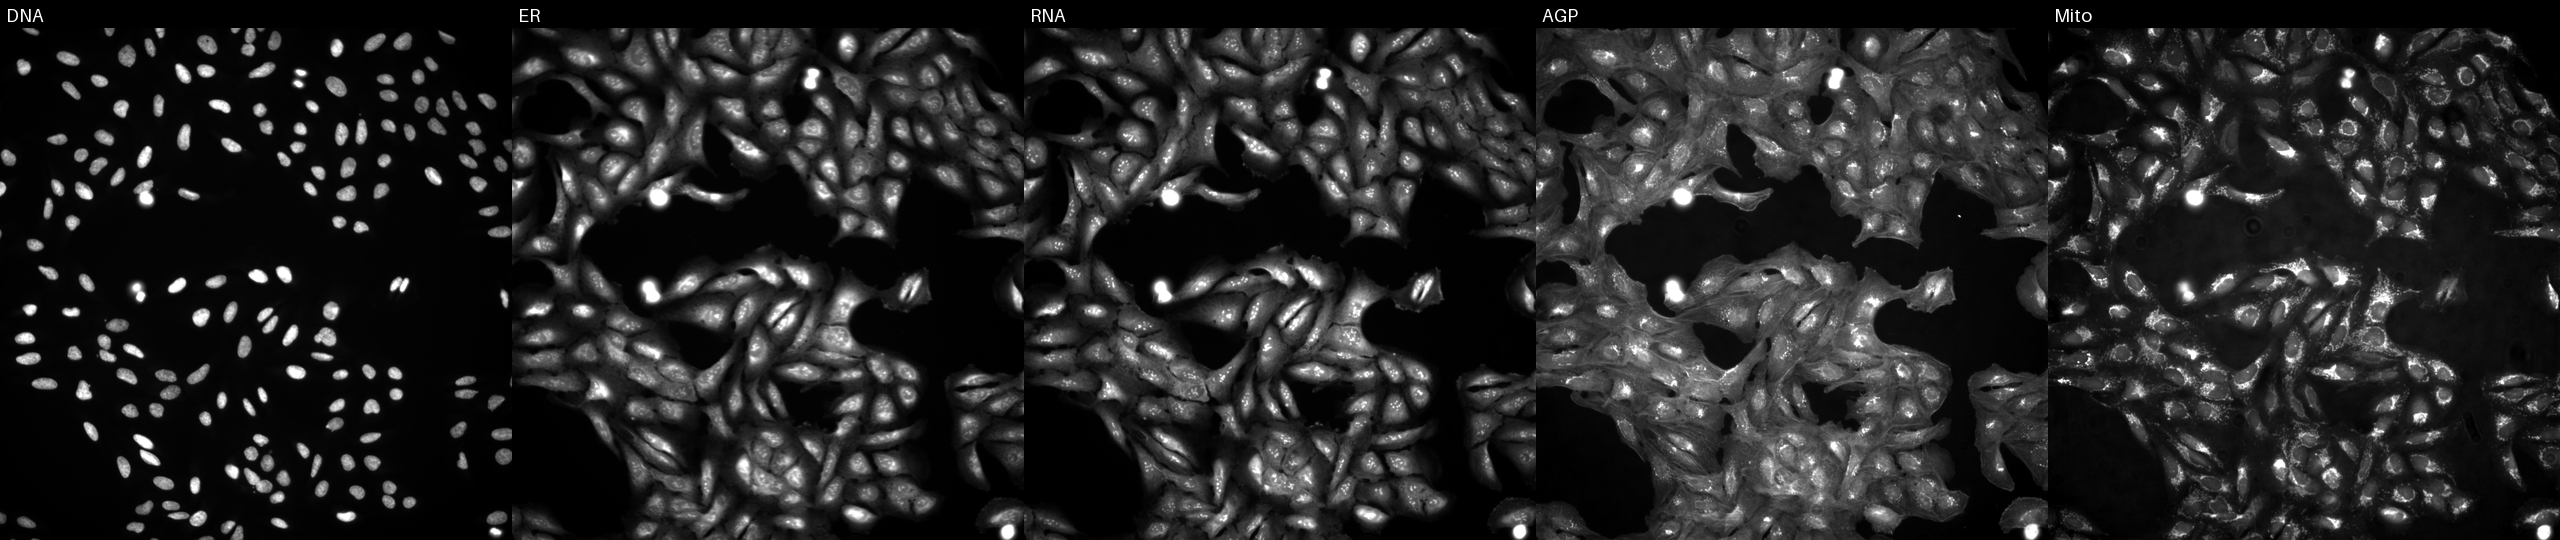
High-content fluorescence microscopy (Cell Painting). Cell line: U2OS. Perturbation: untreated (empty-well control). Panels show, left to right, DNA, ER, RNA, AGP, and Mito.